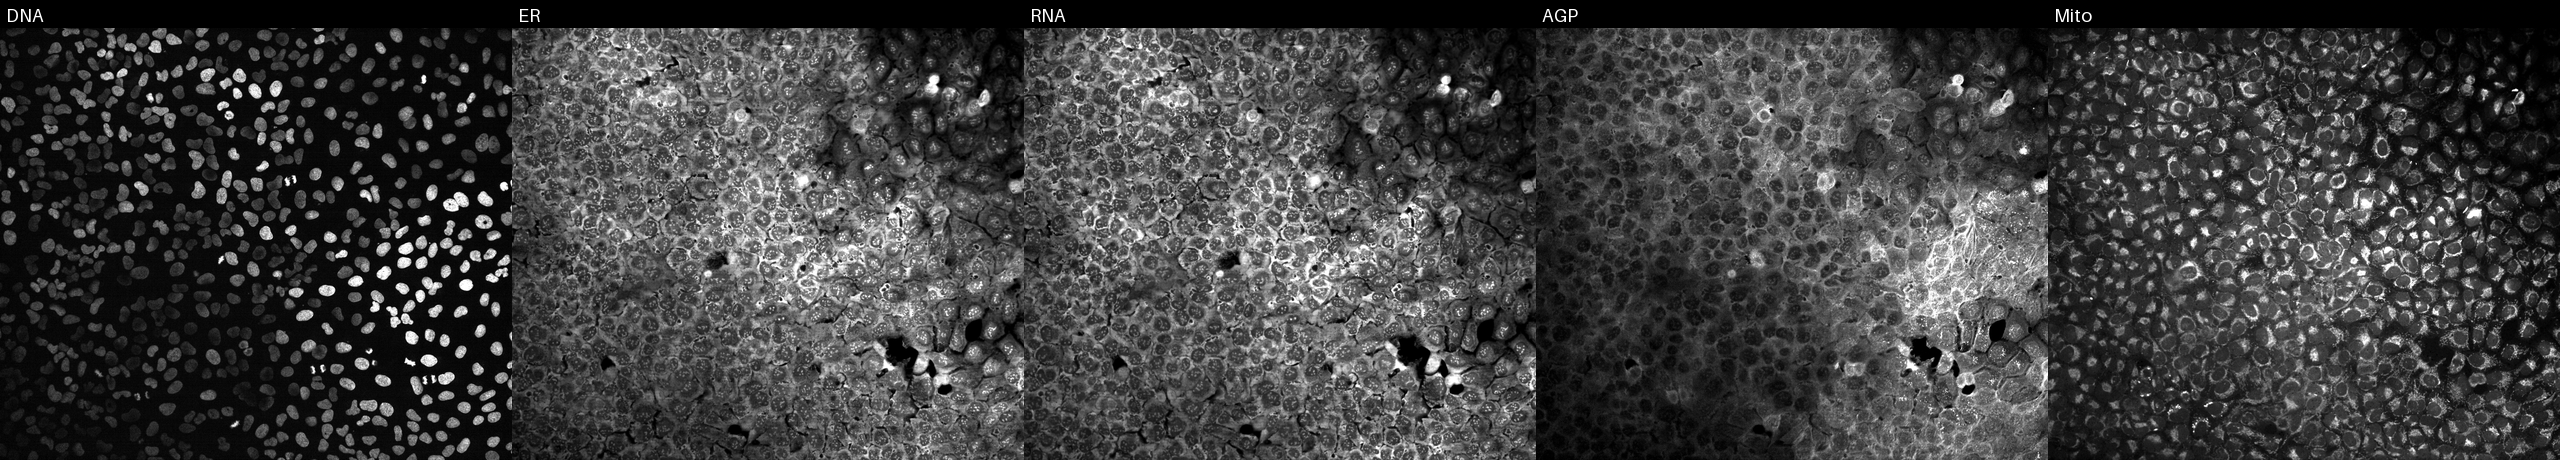
This image strip shows the five Cell Painting channels for a single field of U2OS cells following CRISPR knockout of ARHGEF7 (JUMP id JCP2022_800573). From left to right: Hoechst 33342, concanavalin A, SYTO 14, phalloidin and WGA, MitoTracker. Source 13, plate CP-CC9-R3-01, well A03.